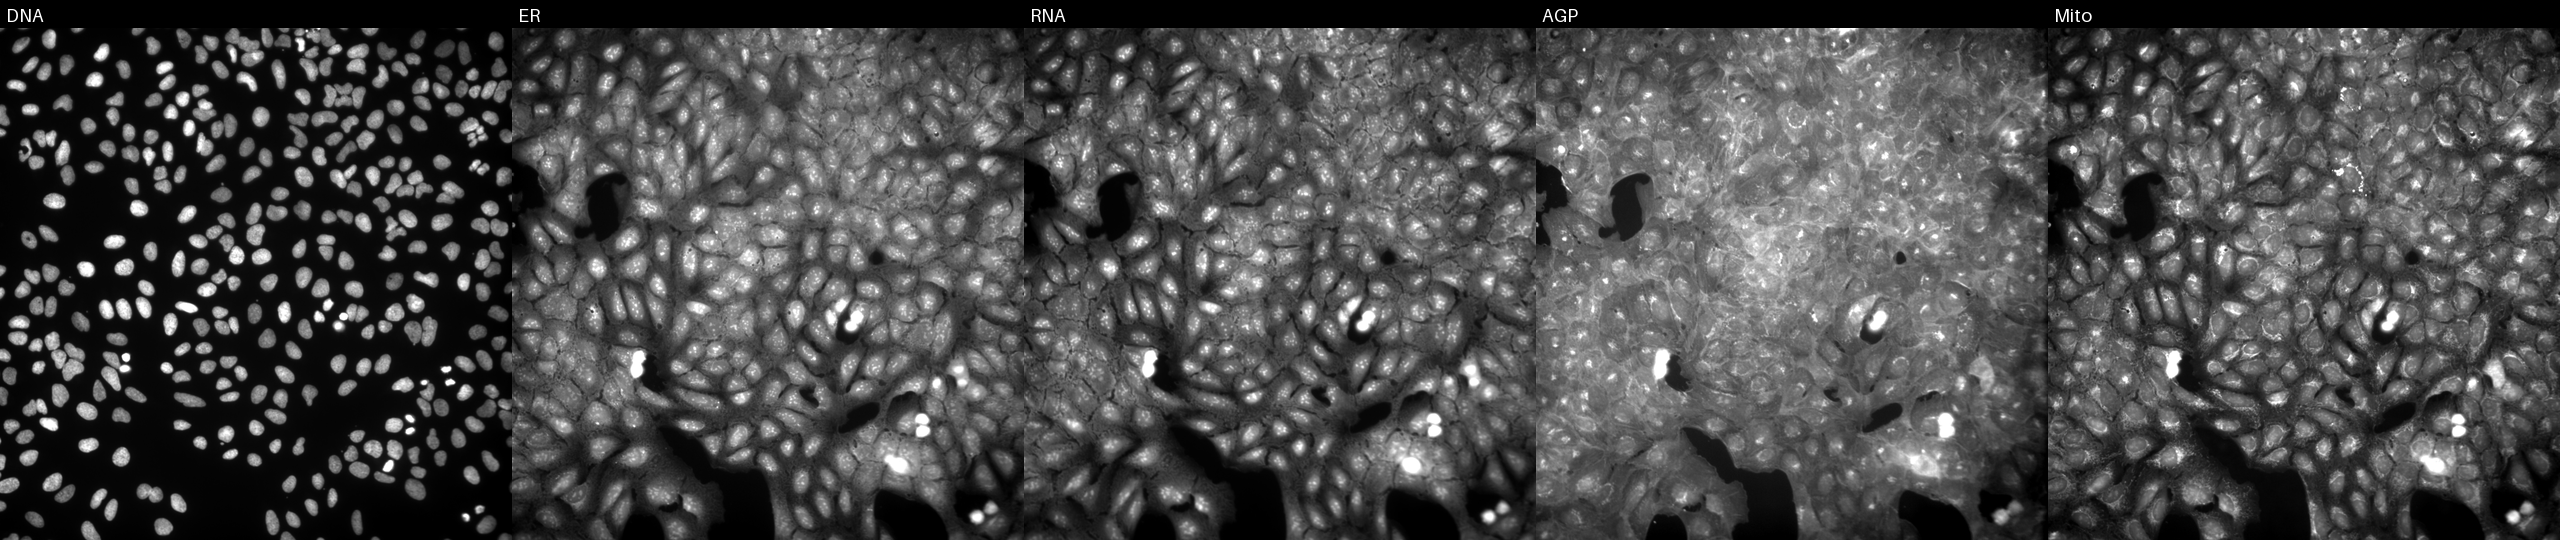
This image strip shows the five Cell Painting channels for a single field of U2OS cells exposed to a small-molecule compound (InChIKey FWOUEGMYDINJQC-UHFFFAOYSA-N) (JUMP id JCP2022_023438). From left to right: DNA, ER, RNA, AGP, and Mito. Source 9, plate GR00003381, well S35.